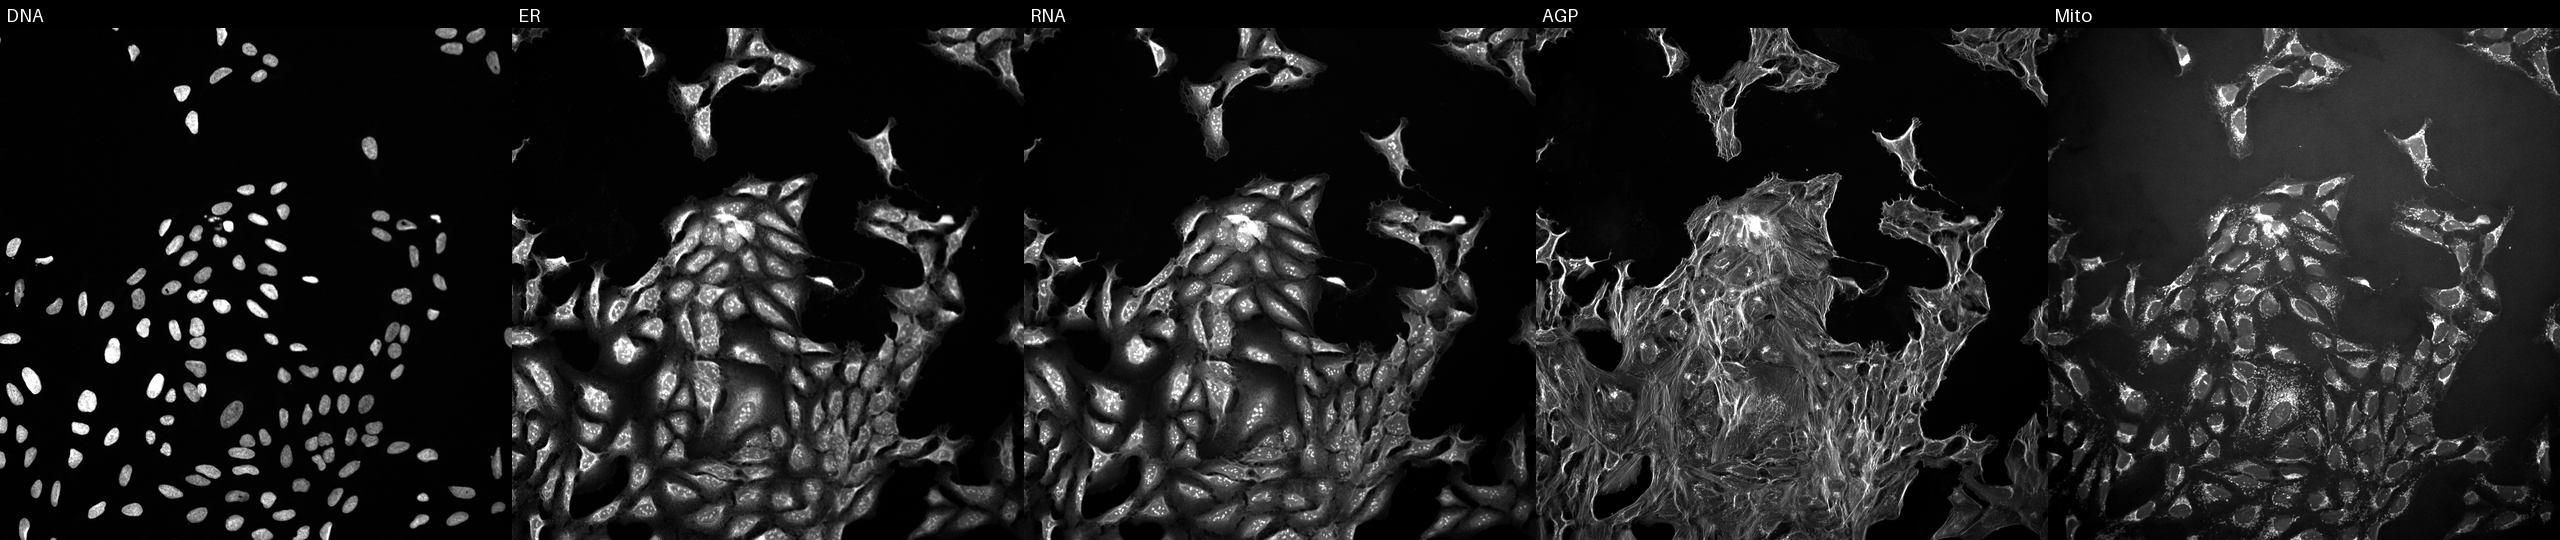
Five-channel Cell Painting image of U2OS cells exposed to a small-molecule compound (InChIKey XDJCLCLBSGGNKS-UHFFFAOYSA-N) [SMILES: c1cc(OCCN2CCCCC2)cc(-c2[nH]nc3ccc(-c4nc[nH]n4)cc23)c1]. The five panels, left to right, show DNA (nuclei); ER (endoplasmic reticulum); RNA (nucleoli and cytoplasmic RNA); AGP (actin cytoskeleton, Golgi, and plasma membrane); Mito (mitochondria).